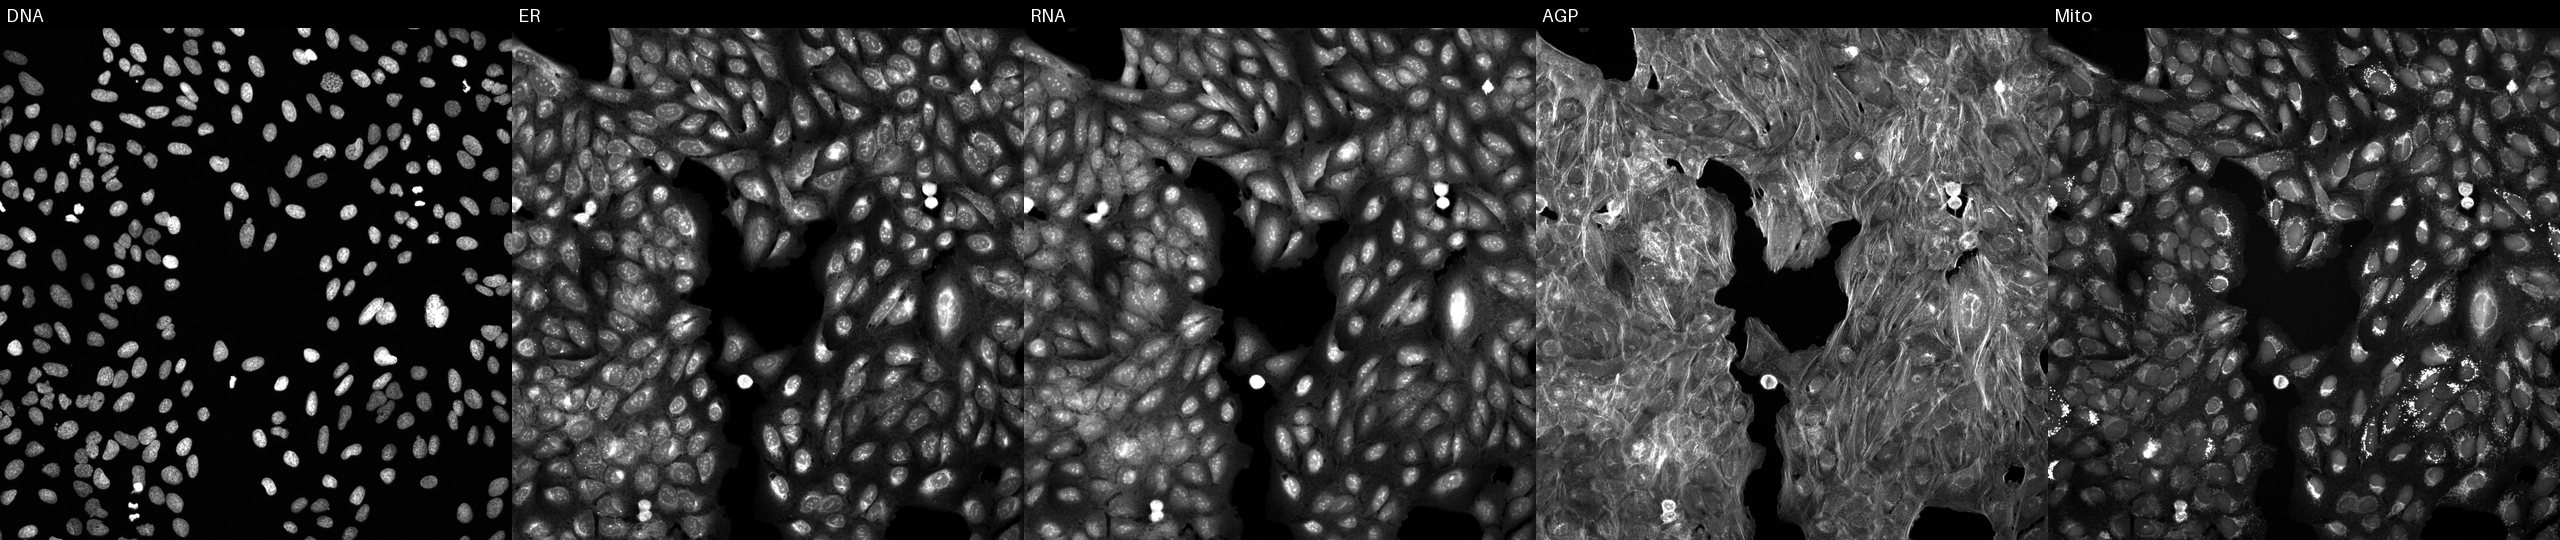
U2OS cells, Cell Painting assay, perturbed with a small-molecule compound (InChIKey BYBLEWFAAKGYCD-UHFFFAOYSA-N). From left to right: DNA, ER, RNA, AGP, and Mito. Each panel is percentile-stretched 16-bit fluorescence.